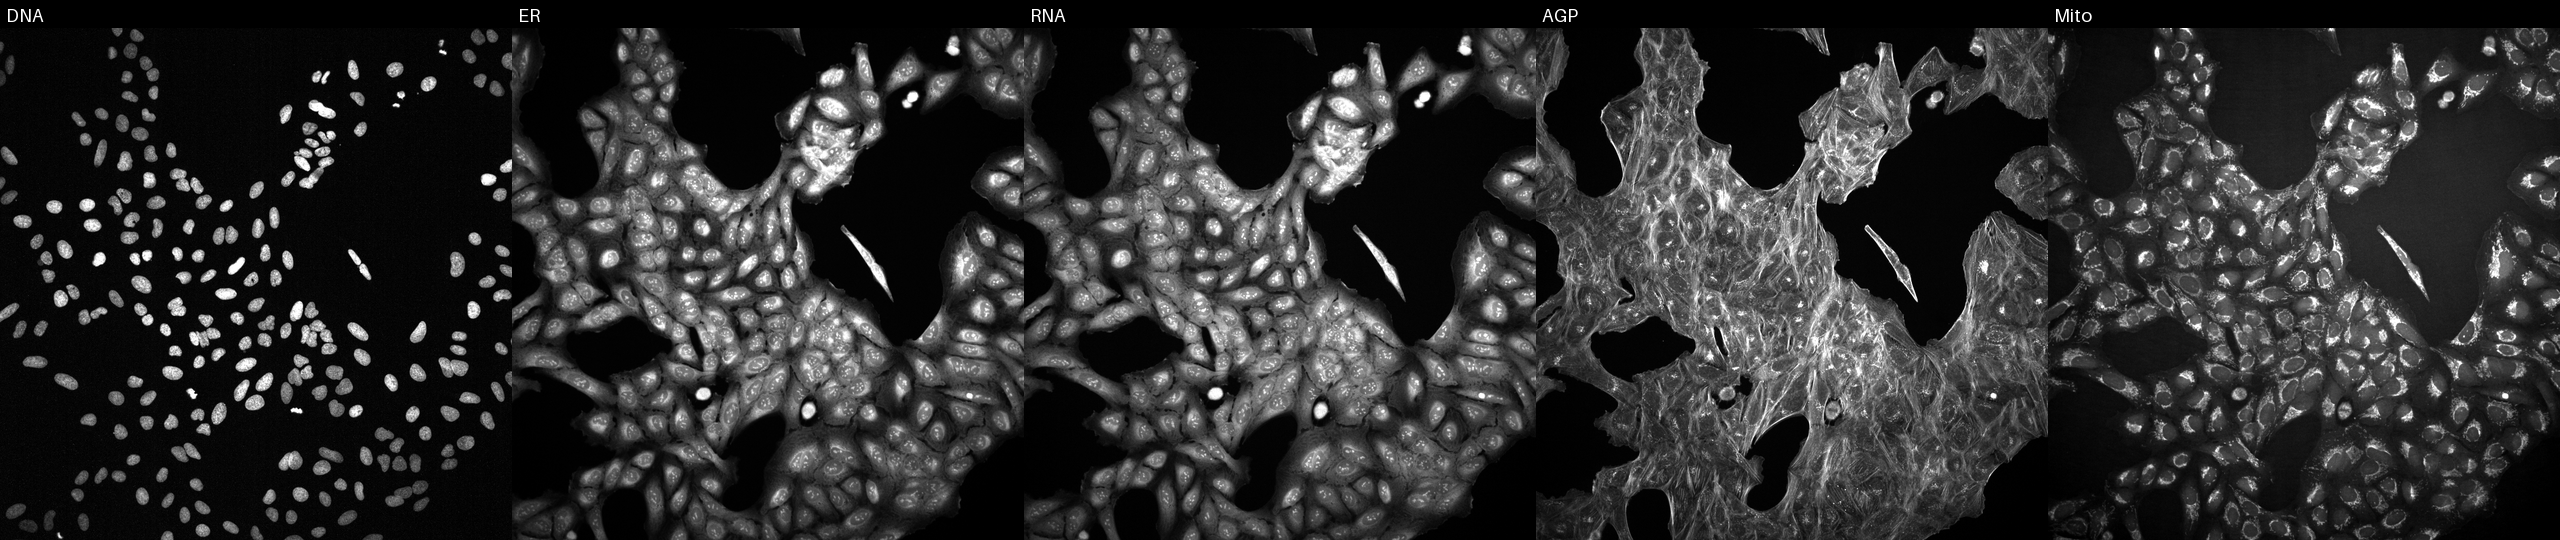
Five-channel Cell Painting image of U2OS cells exposed to a small-molecule compound (InChIKey XDFKWGIBQMHSOH-UHFFFAOYSA-N) (JUMP id JCP2022_102917). Panels show, left to right, DNA (nuclei); ER (endoplasmic reticulum); RNA (nucleoli and cytoplasmic RNA); AGP (actin cytoskeleton, Golgi, and plasma membrane); Mito (mitochondria). Source 2, plate 1053600674, well F08.